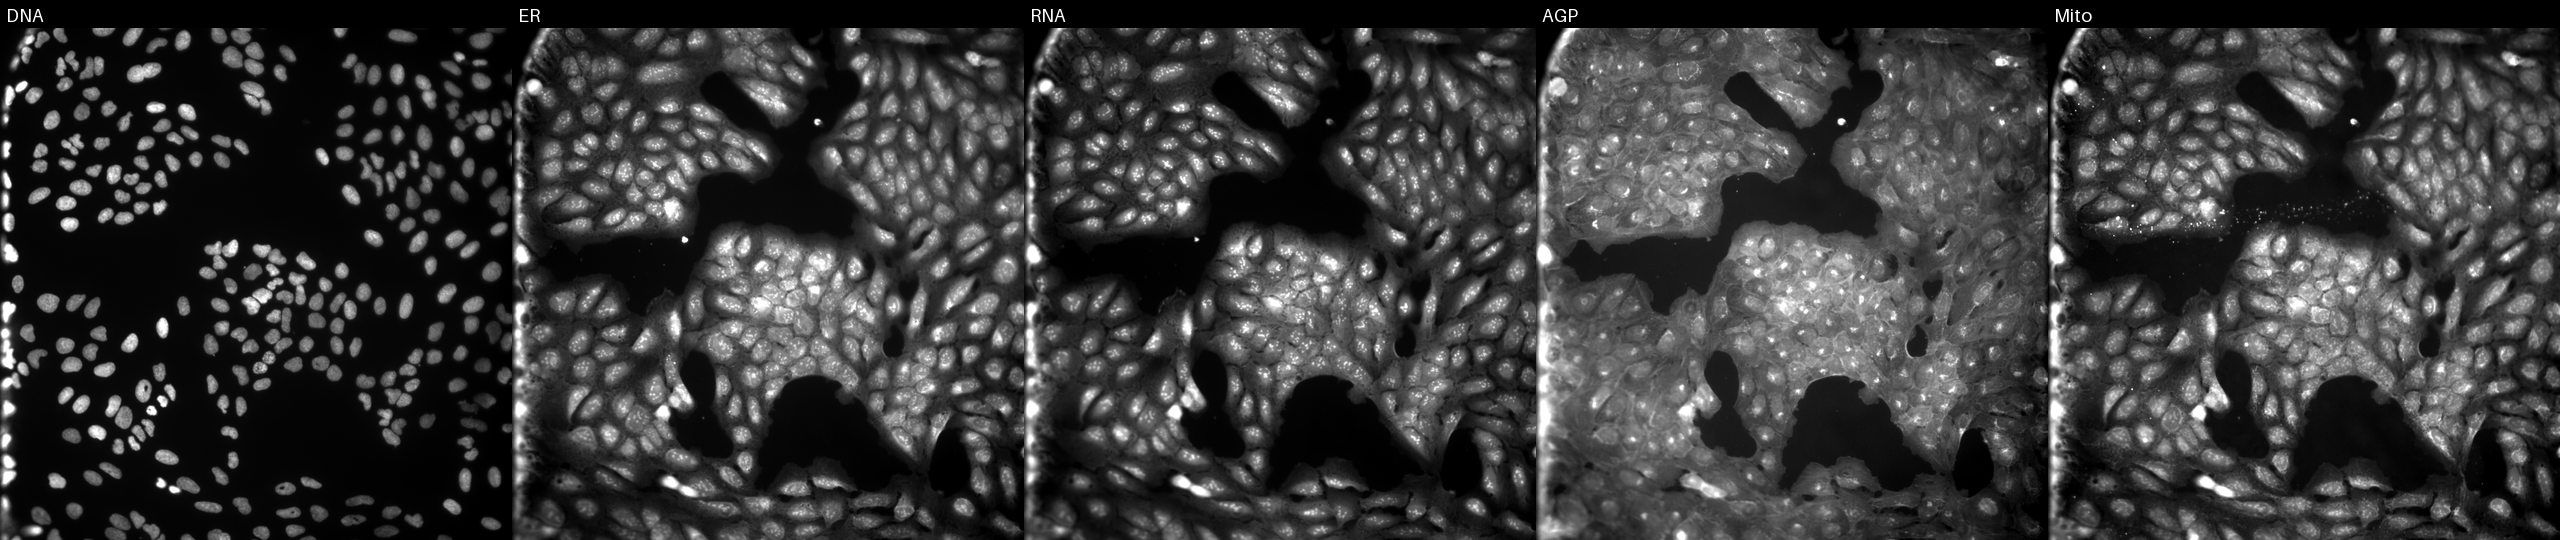
JUMP Cell Painting — COMPOUND plate. U2OS cells perturbed with a small-molecule compound. Panels show, left to right, Hoechst 33342, concanavalin A, SYTO 14, phalloidin and WGA, MitoTracker. Source 9, plate GR00003382, well Z04.